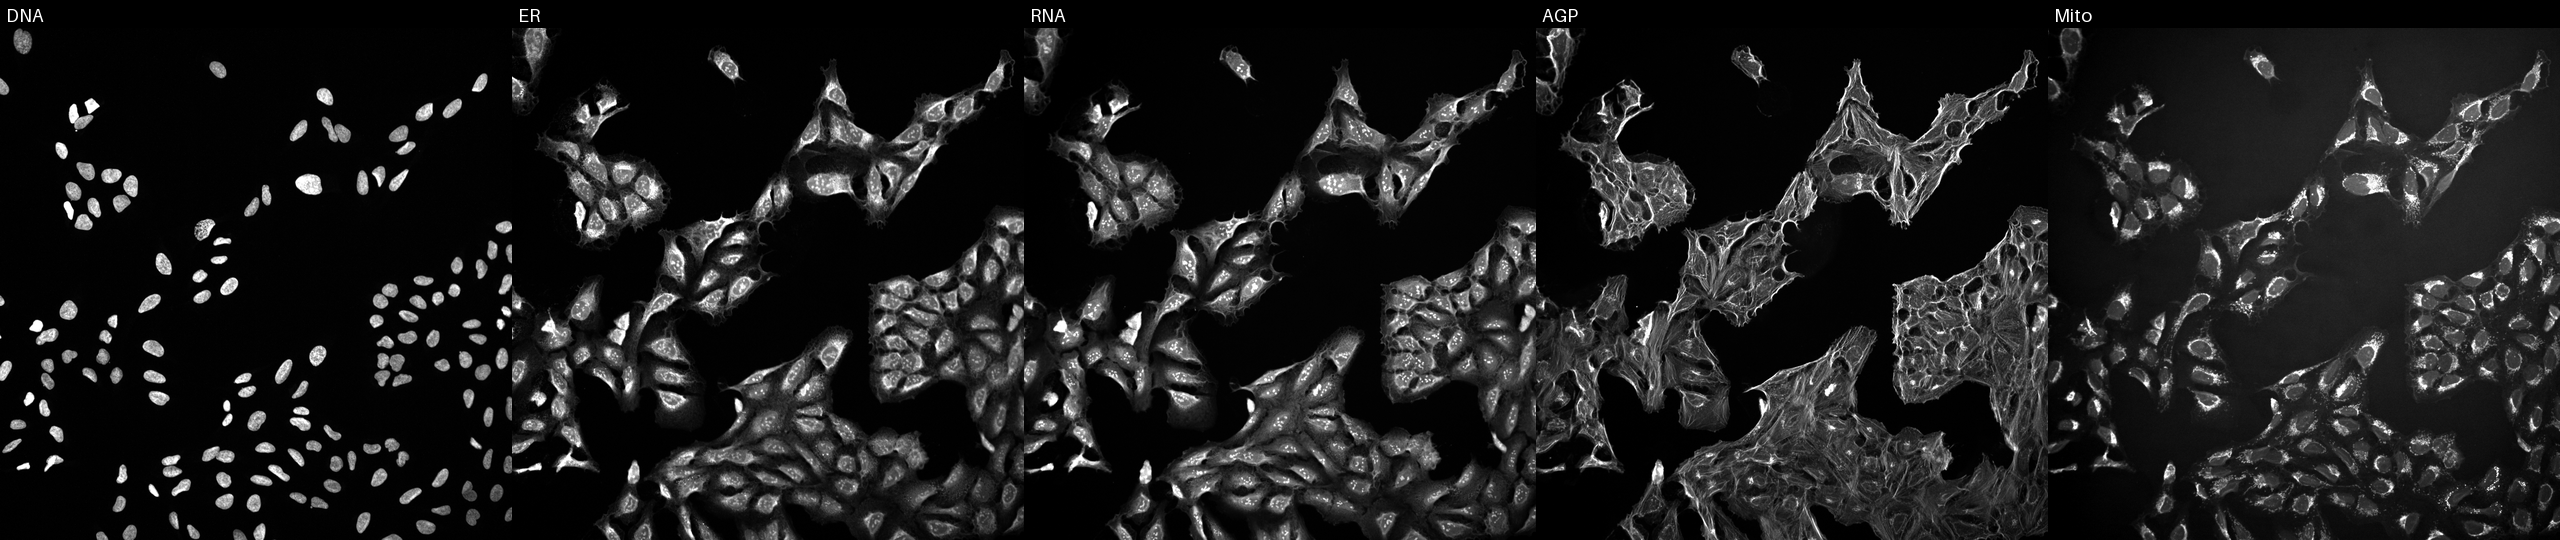
High-content fluorescence microscopy (Cell Painting). Cell line: U2OS. Perturbation: exposed to a small-molecule compound (InChIKey KRKNYBCHXYNGOX-UHFFFAOYSA-N) [SMILES: O=C(O)CC(O)(CC(=O)O)C(=O)O] (JUMP id JCP2022_046524). Panels show, left to right, Hoechst 33342, concanavalin A, SYTO 14, phalloidin and WGA, MitoTracker. Source 10, plate Dest210727-153003, well L12.